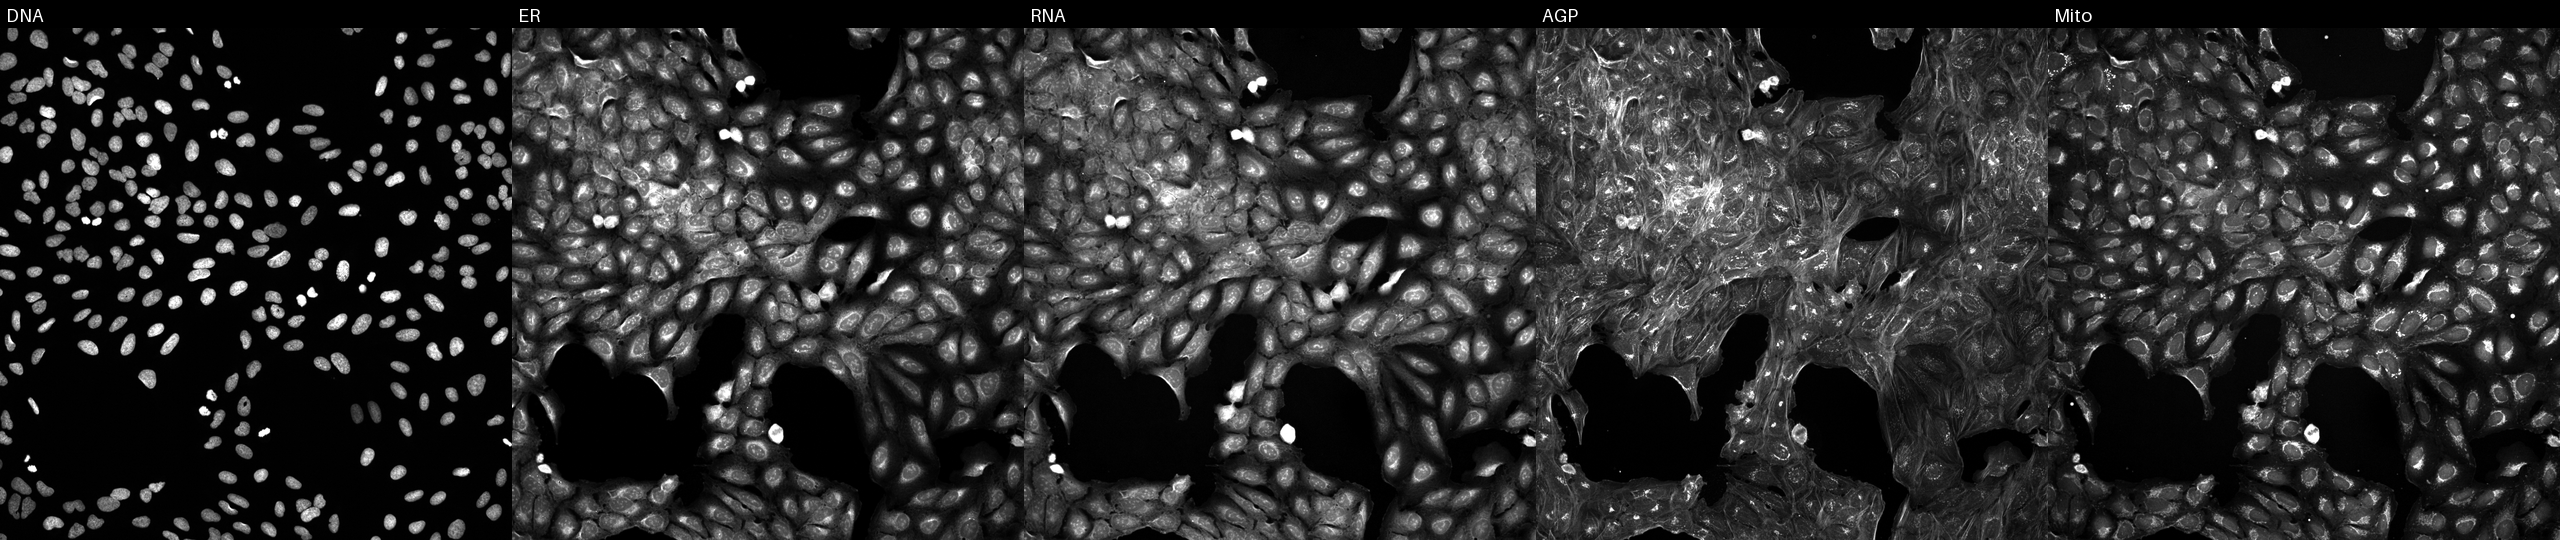
This image strip shows the five Cell Painting channels for a single field of U2OS cells perturbed with a small-molecule compound (InChIKey PKYKNPLSFOKASK-UHFFFAOYSA-N) [SMILES: CCCCc1c(O)n(-c2ccccc2)n(-c2ccccc2)c1=O]. From left to right: DNA (nuclei); ER (endoplasmic reticulum); RNA (nucleoli and cytoplasmic RNA); AGP (actin cytoskeleton, Golgi, and plasma membrane); Mito (mitochondria). Source 5, plate ACPJUM051, well G15.